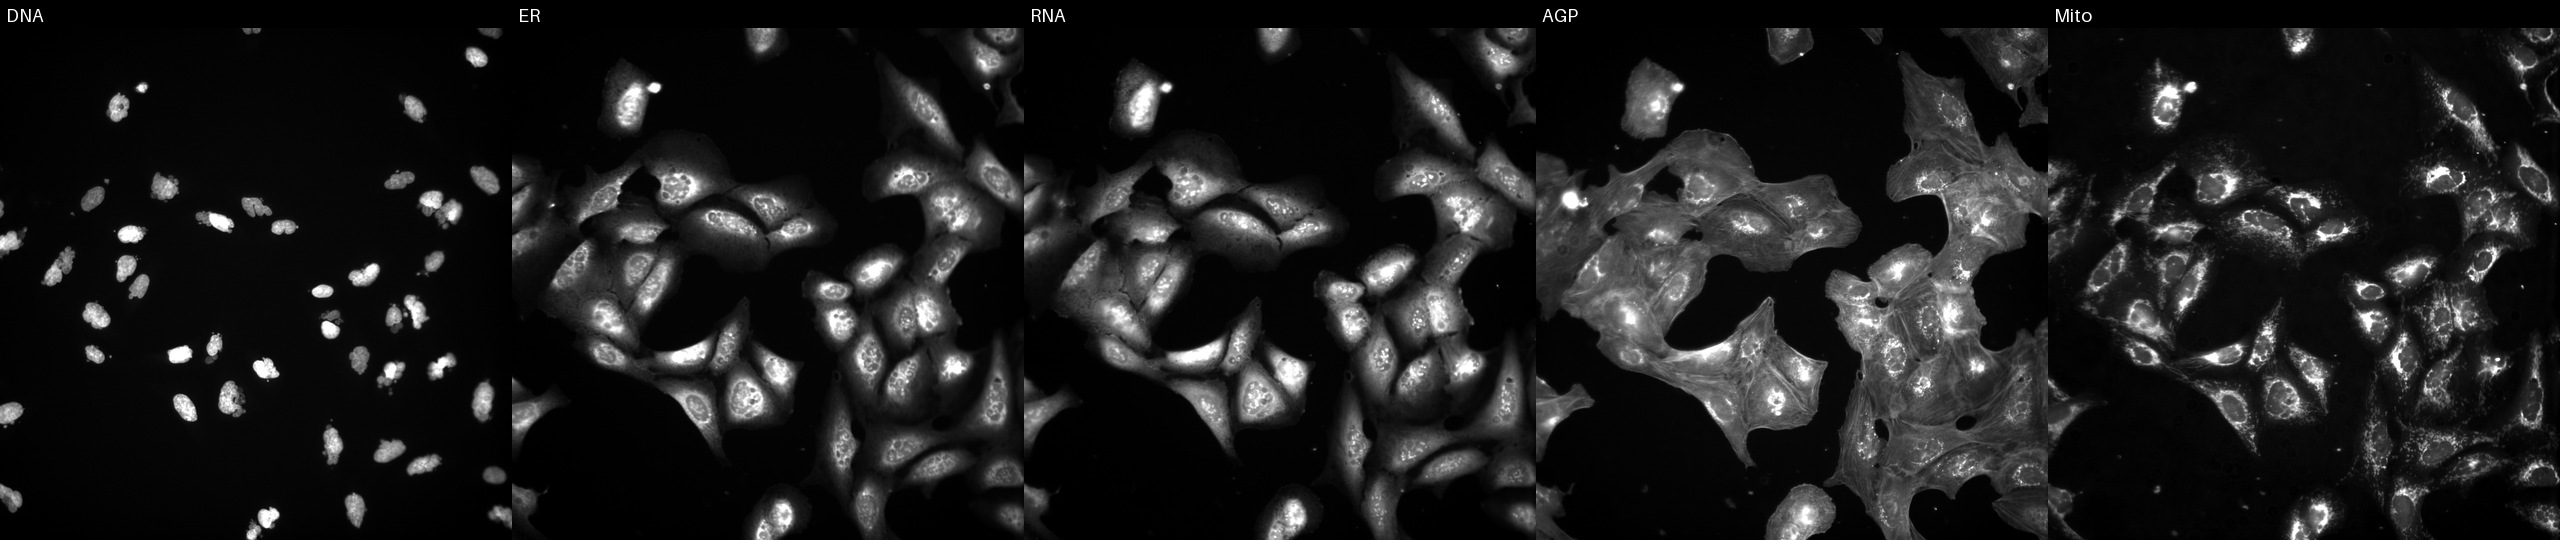
The five panels, left to right, show DNA (nuclei); ER (endoplasmic reticulum); RNA (nucleoli and cytoplasmic RNA); AGP (actin cytoskeleton, Golgi, and plasma membrane); Mito (mitochondria). U2OS osteosarcoma cells exposed to the positive-control compound AMG900. Cell Painting assay, JUMP-CP dataset. Source 3, plate BR5867a3, well F24.